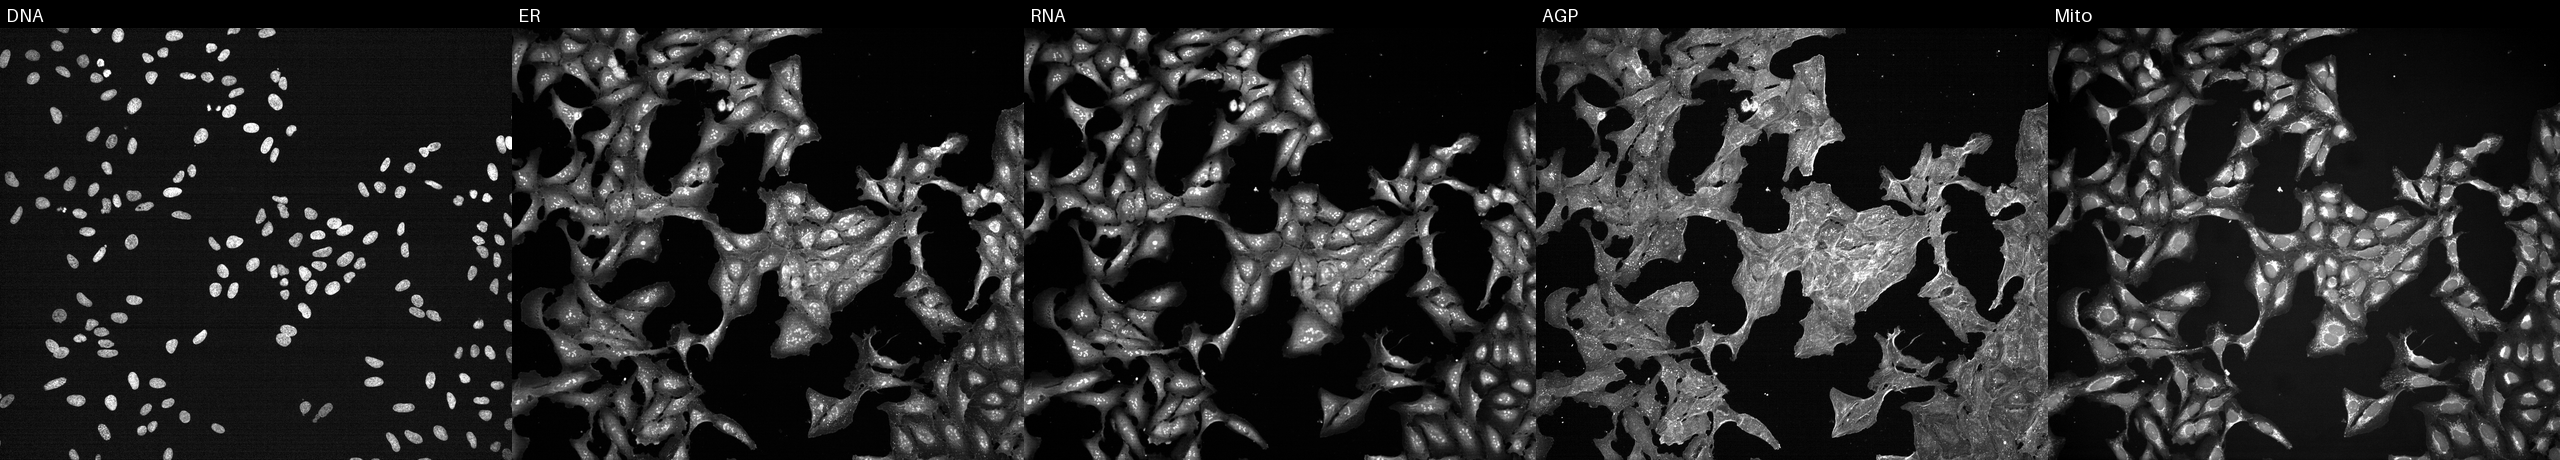
Five-channel Cell Painting image of U2OS cells perturbed with a small-molecule compound (JUMP id JCP2022_066287). Channels (left→right): DNA, ER, RNA, AGP, and Mito.